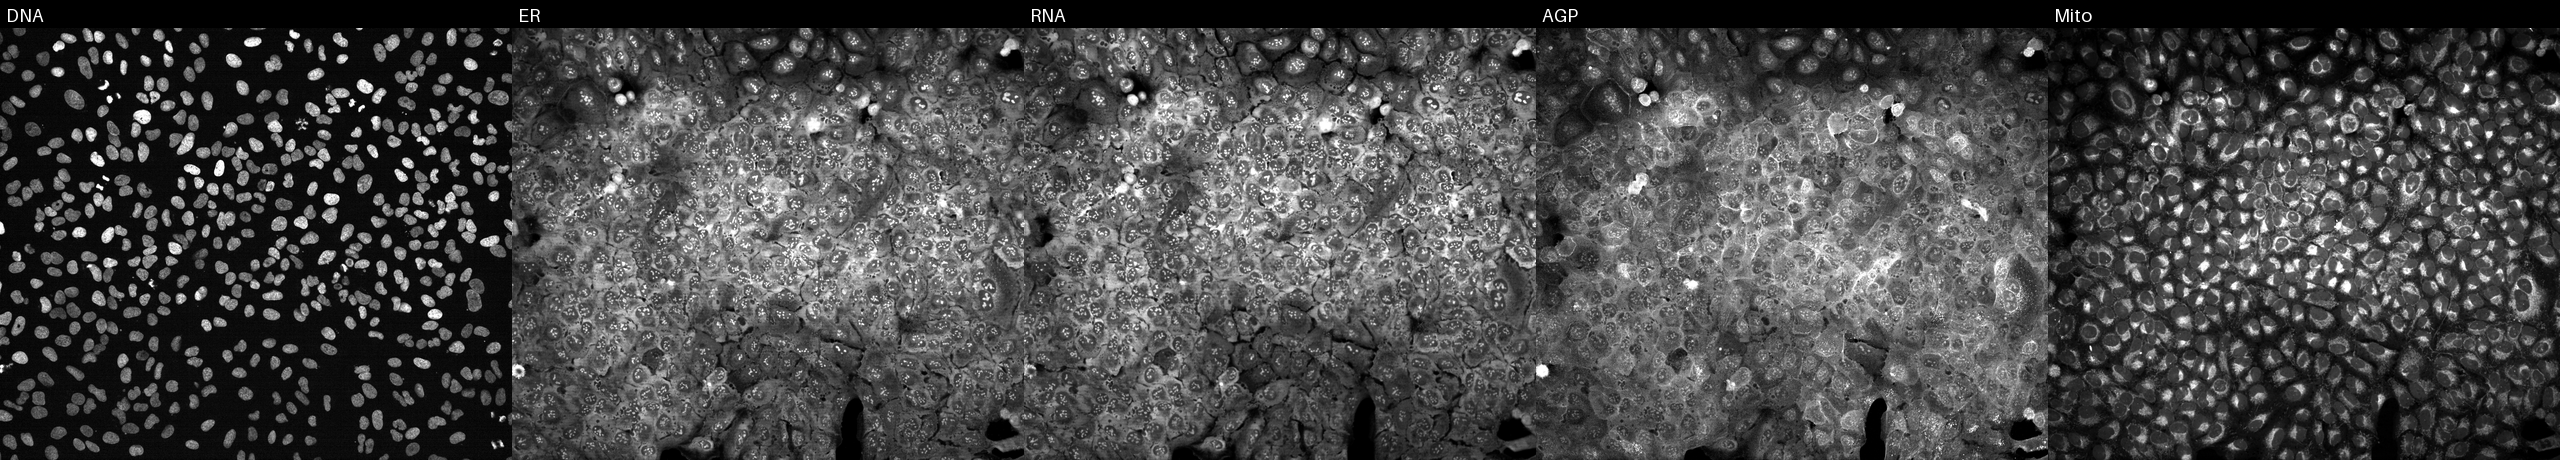
JUMP Cell Painting — CRISPR plate. U2OS cells with SLC8A3 knocked out by CRISPR (JUMP id JCP2022_806595). Channels (left→right): Hoechst 33342, concanavalin A, SYTO 14, phalloidin and WGA, MitoTracker.